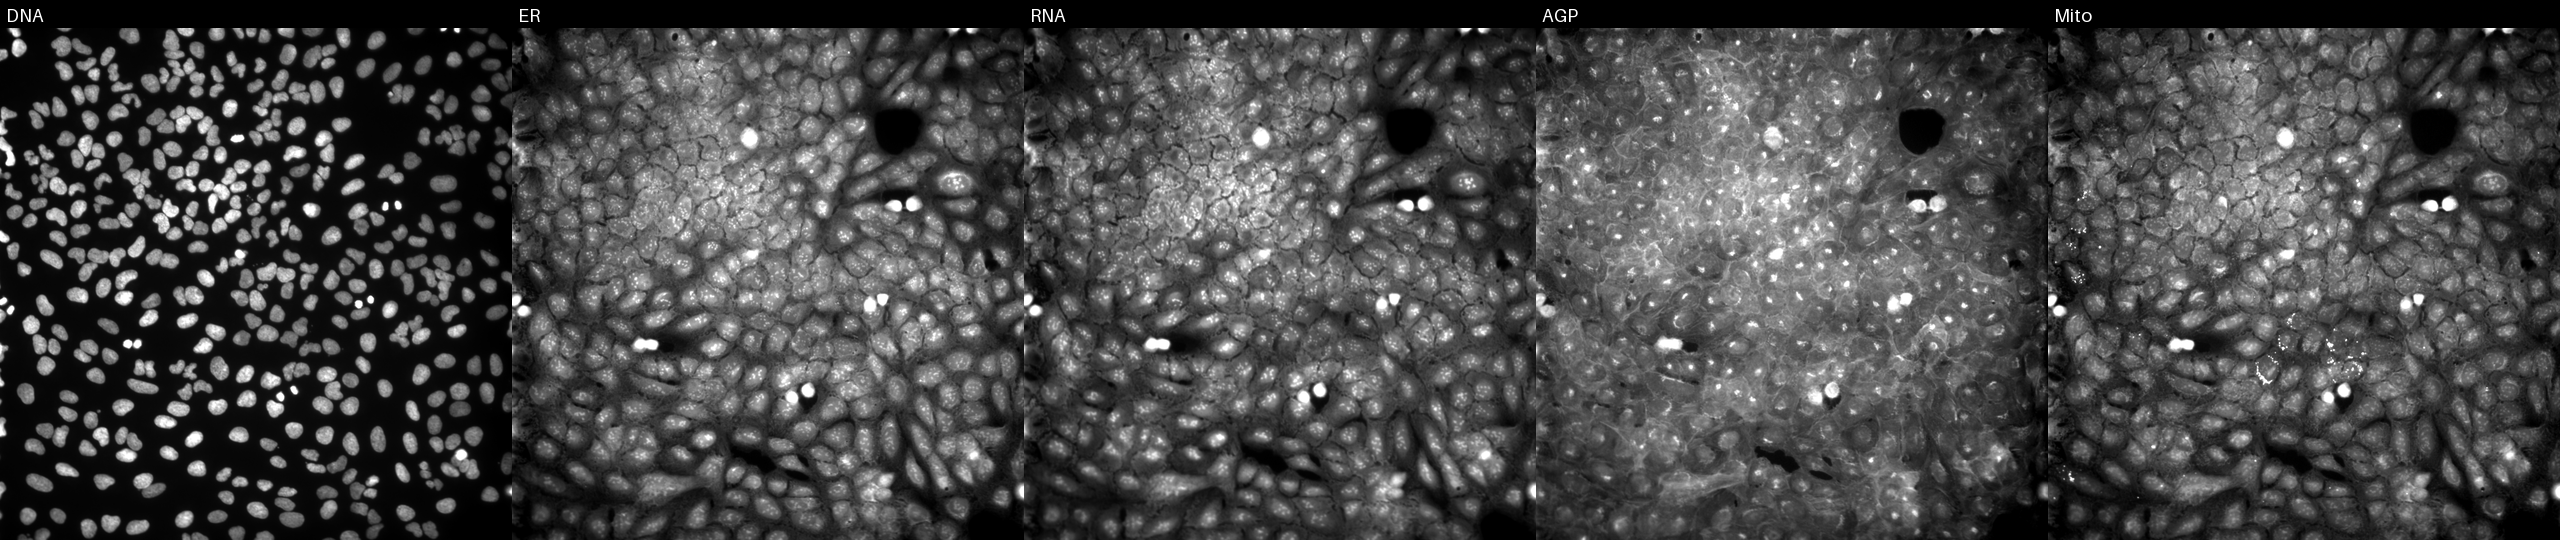
U2OS cells, Cell Painting assay, exposed to a small-molecule compound (InChIKey HNXGXYPCJMVNQV-UHFFFAOYSA-N) [SMILES: CCOC(=O)CCNCC1COc2ccccc2O1]. The five panels, left to right, show DNA, ER, RNA, AGP, and Mito. Each panel is percentile-stretched 16-bit fluorescence.